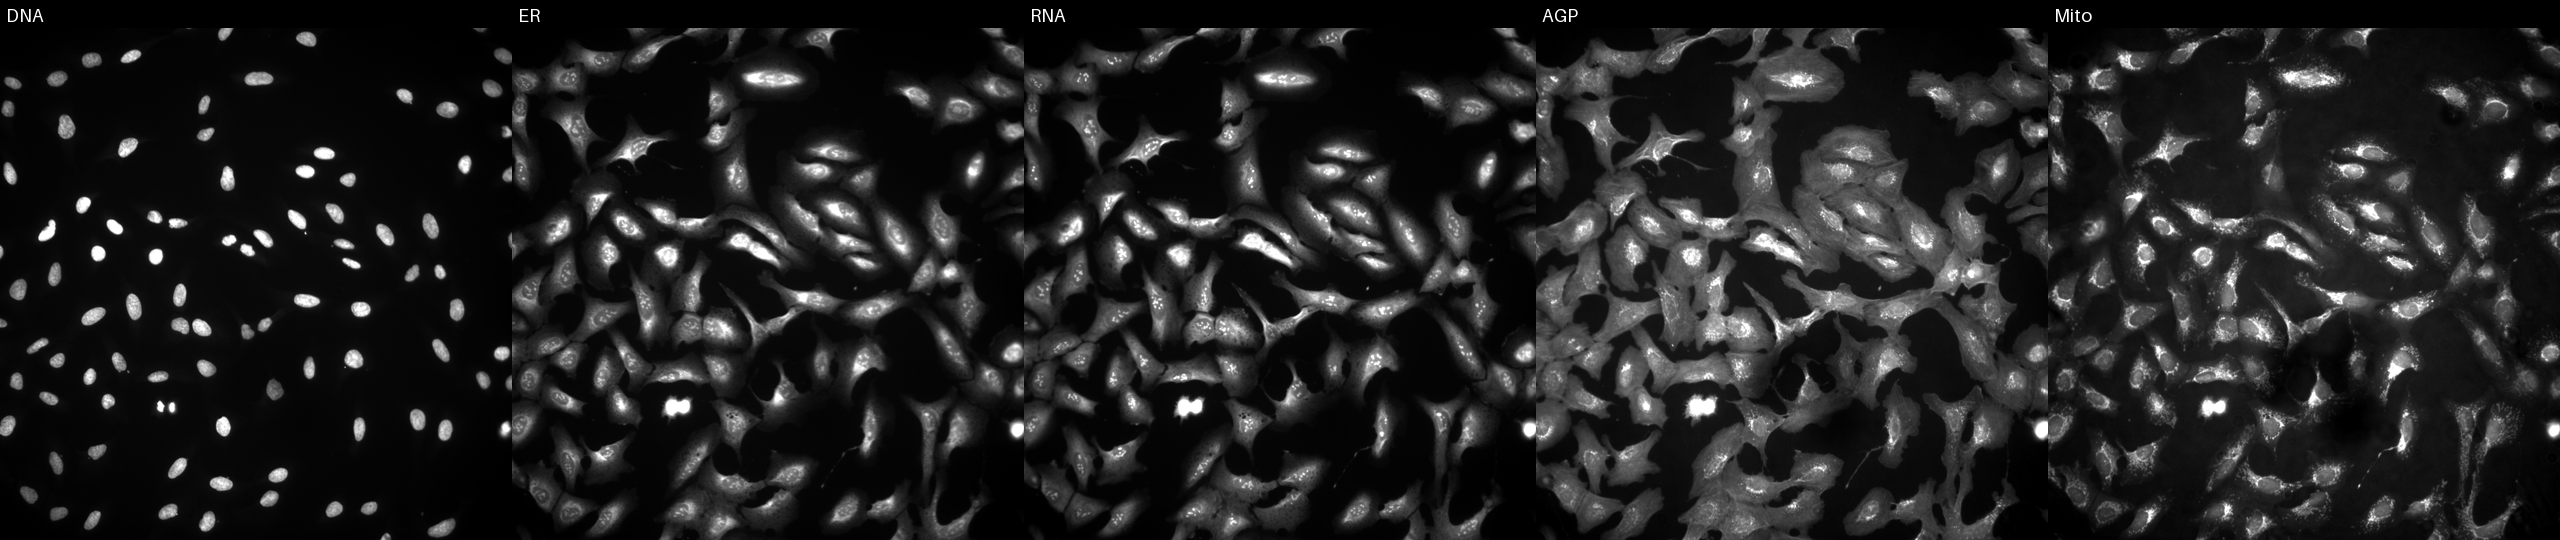
U2OS cells, Cell Painting assay, overexpressing FLYWCH2 via ORF transduction. Panels show, left to right, DNA (nuclei); ER (endoplasmic reticulum); RNA (nucleoli and cytoplasmic RNA); AGP (actin cytoskeleton, Golgi, and plasma membrane); Mito (mitochondria). Each panel is percentile-stretched 16-bit fluorescence. Source 4, plate BR00124790, well L21.